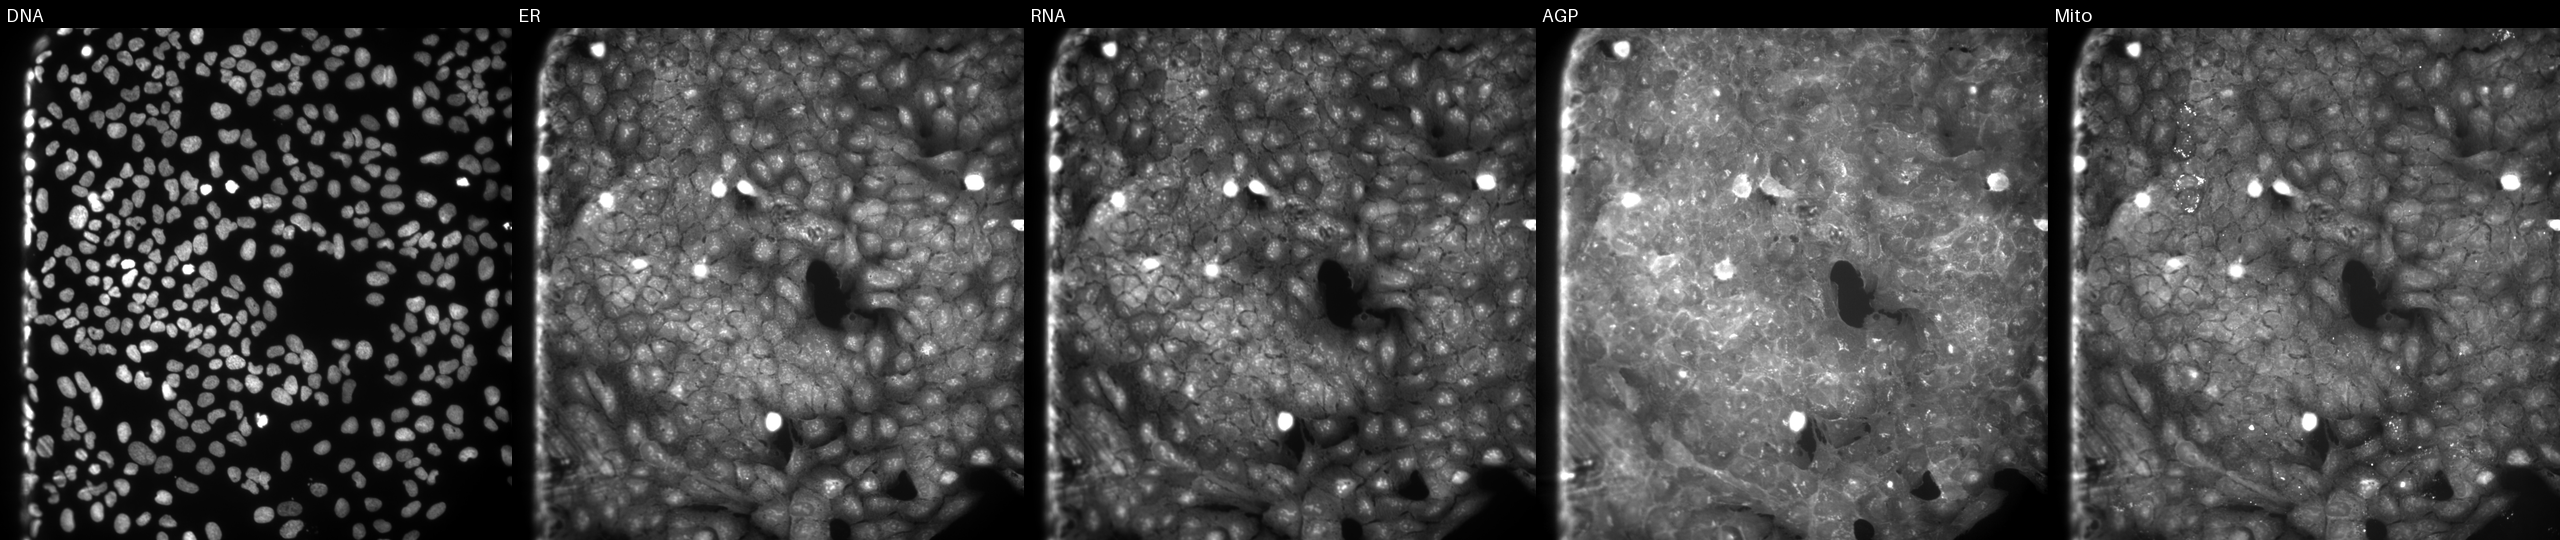
High-content fluorescence microscopy (Cell Painting). Cell line: U2OS. Perturbation: exposed to DMSO alone as a negative control. Panels show, left to right, DNA (nuclei); ER (endoplasmic reticulum); RNA (nucleoli and cytoplasmic RNA); AGP (actin cytoskeleton, Golgi, and plasma membrane); Mito (mitochondria).